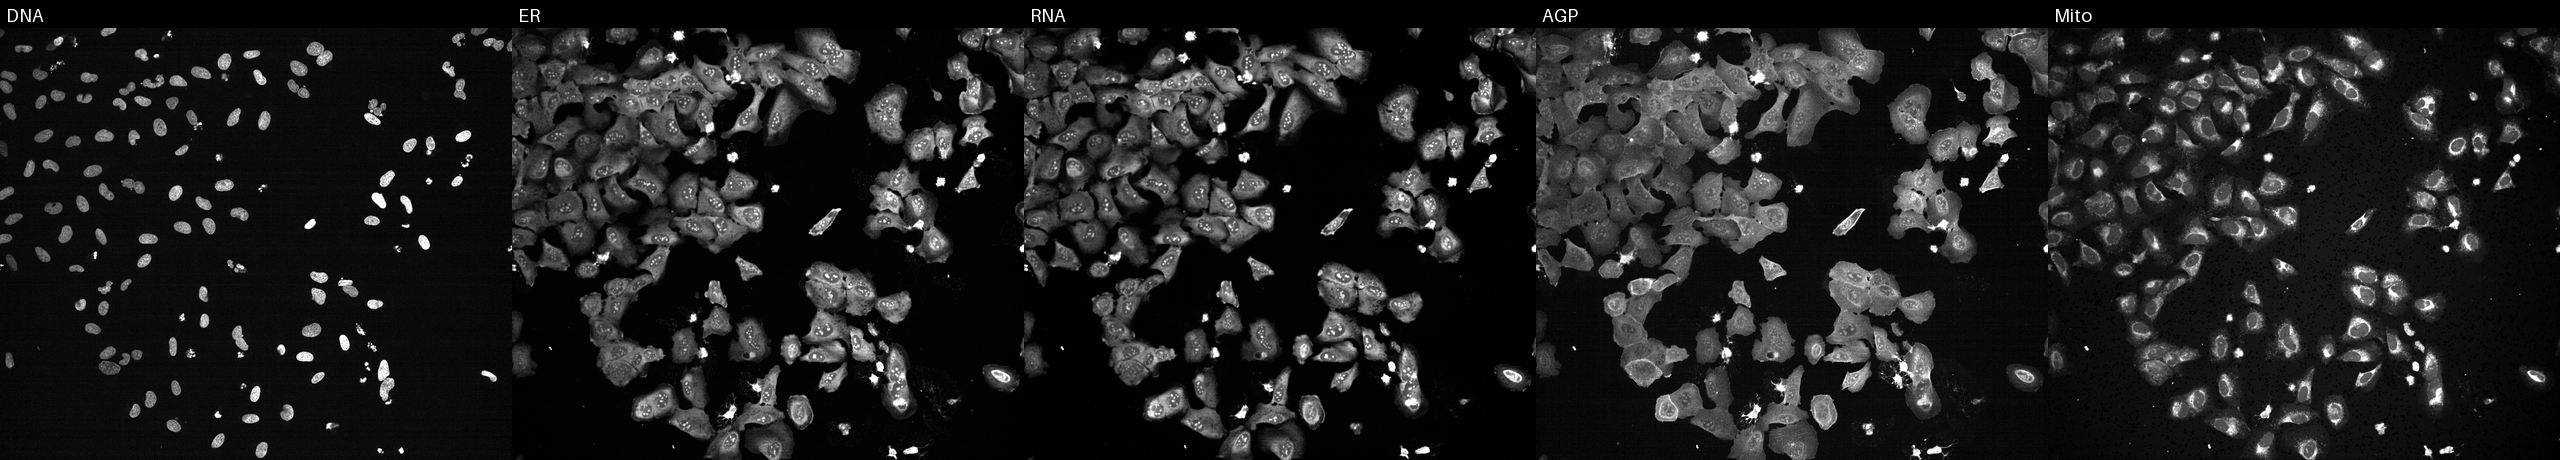
High-content fluorescence microscopy (Cell Painting). Cell line: U2OS. Perturbation: exposed to the positive-control compound TC-S-7004 (JUMP id JCP2022_012818). The five panels, left to right, show DNA (nuclei); ER (endoplasmic reticulum); RNA (nucleoli and cytoplasmic RNA); AGP (actin cytoskeleton, Golgi, and plasma membrane); Mito (mitochondria). Source 13, plate CP-CC9-R2-02, well P01.